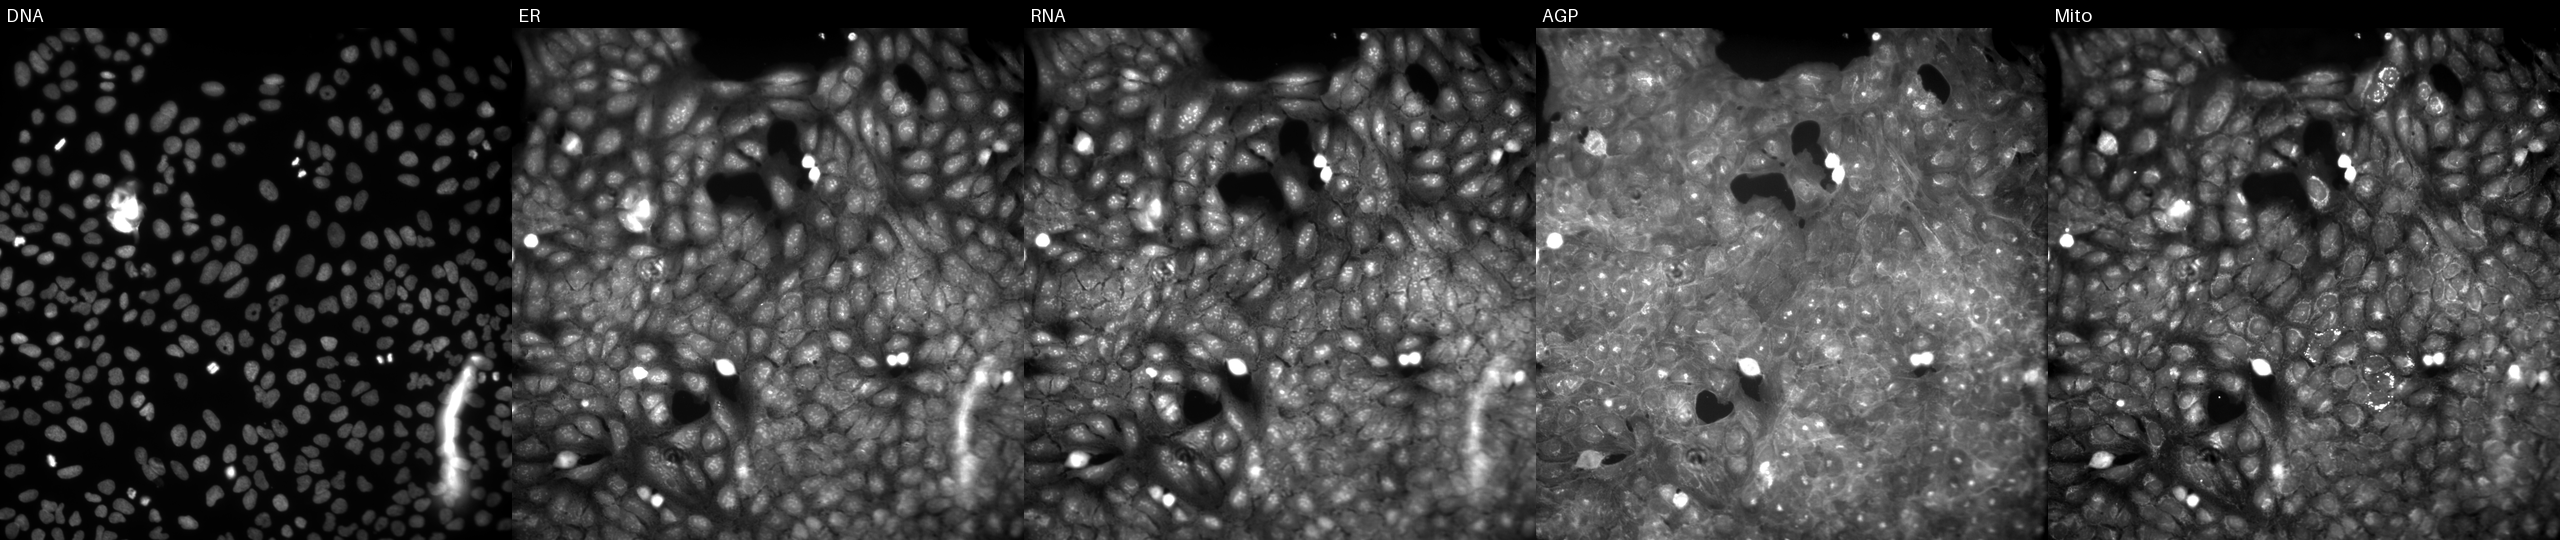
Panels show, left to right, Hoechst 33342, concanavalin A, SYTO 14, phalloidin and WGA, MitoTracker. U2OS osteosarcoma cells perturbed with a small-molecule compound (JUMP id JCP2022_069908). Cell Painting assay, JUMP-CP dataset. Source 9, plate GR00003381, well AC33.